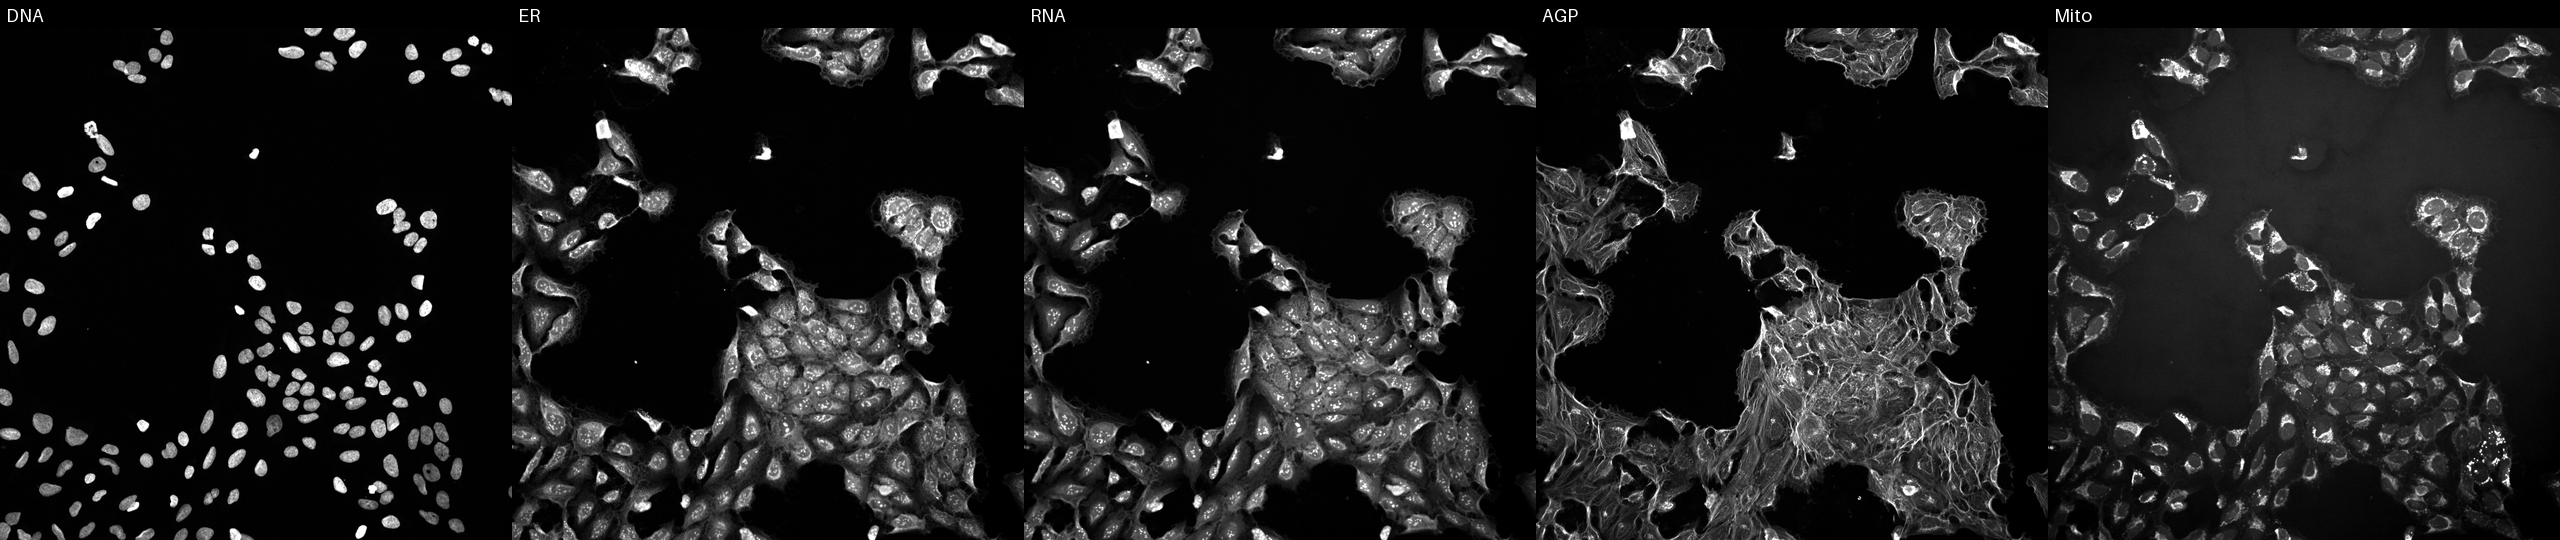
Panels show, left to right, DNA (nuclei); ER (endoplasmic reticulum); RNA (nucleoli and cytoplasmic RNA); AGP (actin cytoskeleton, Golgi, and plasma membrane); Mito (mitochondria). U2OS osteosarcoma cells exposed to a small-molecule compound. Cell Painting assay, JUMP-CP dataset. Source 10, plate Dest210726-160150, well P04.